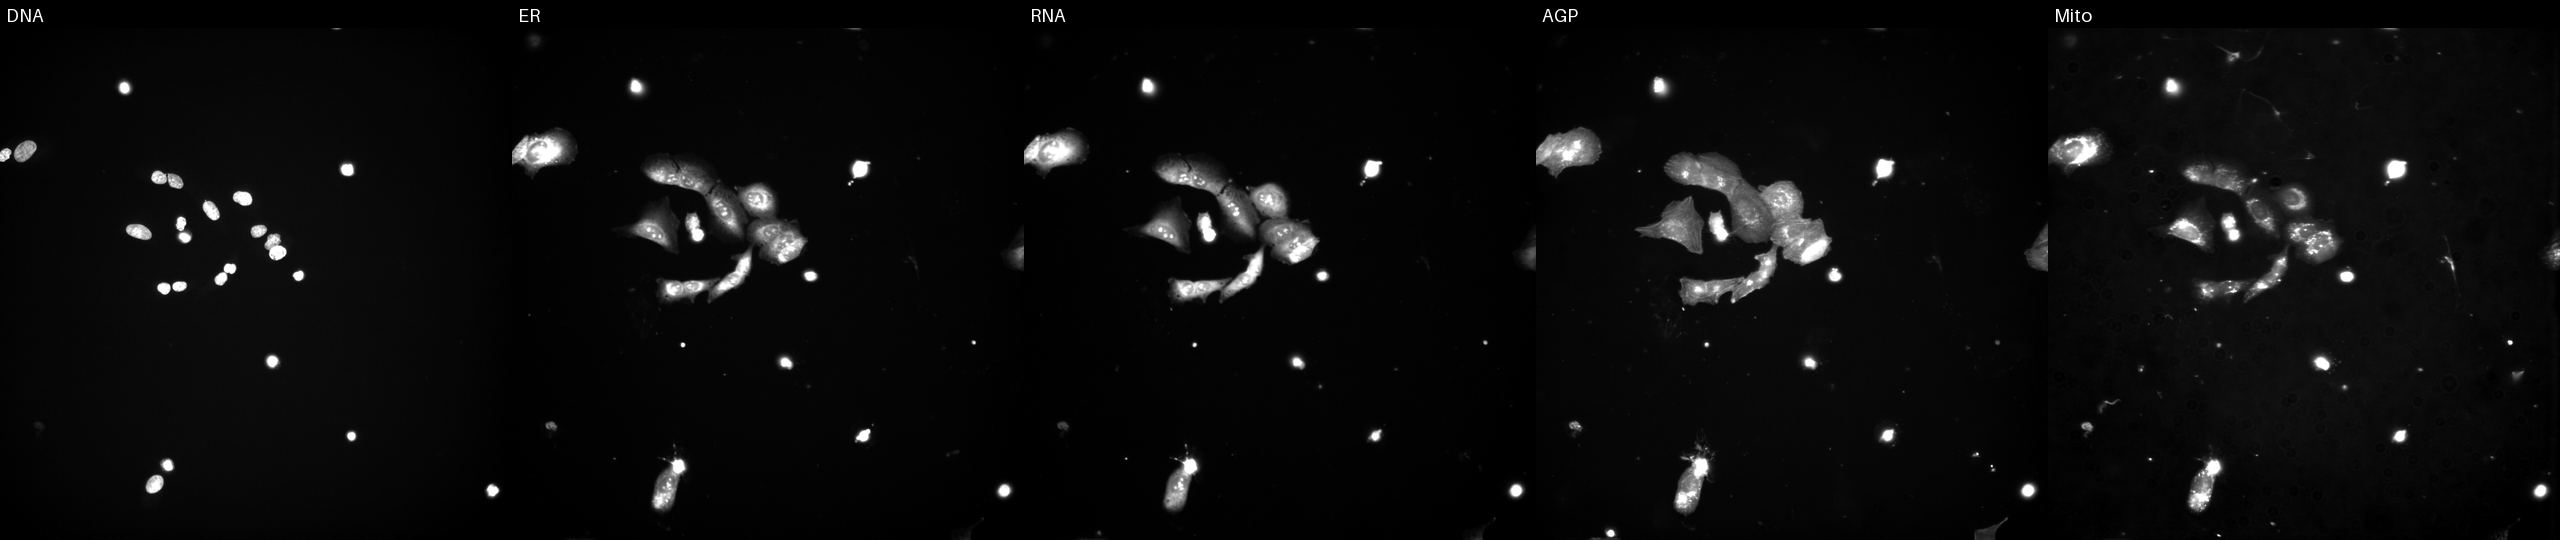
The five panels, left to right, show DNA (nuclei); ER (endoplasmic reticulum); RNA (nucleoli and cytoplasmic RNA); AGP (actin cytoskeleton, Golgi, and plasma membrane); Mito (mitochondria). U2OS osteosarcoma cells perturbed with a small-molecule compound. Cell Painting assay, JUMP-CP dataset.